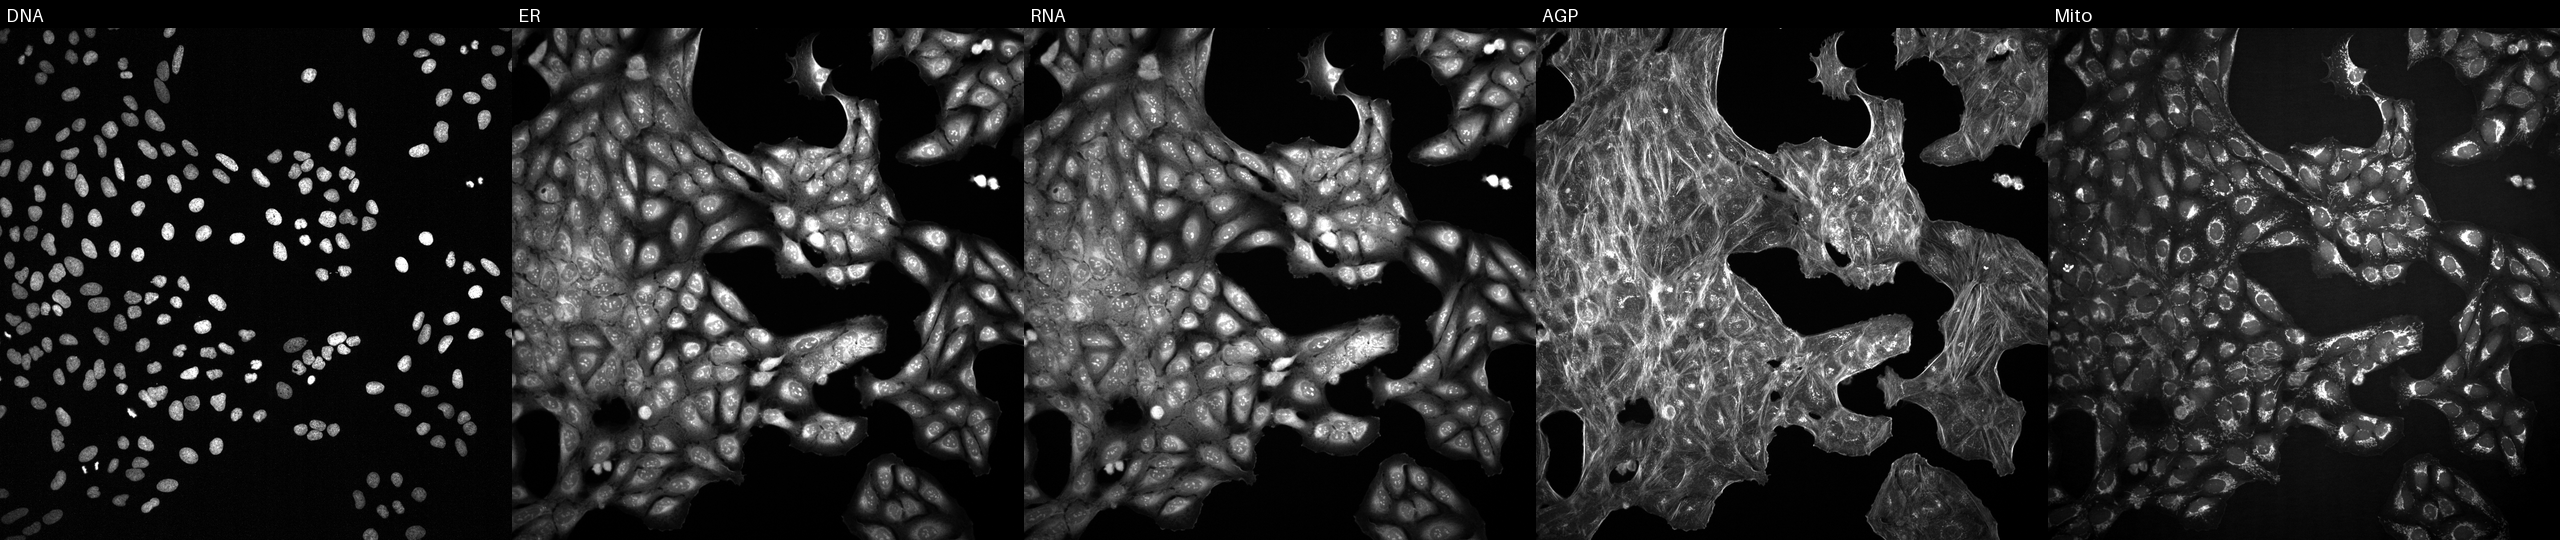
This image strip shows the five Cell Painting channels for a single field of U2OS cells with an unidentified perturbation (not annotated in JUMP metadata). The five panels, left to right, show DNA, ER, RNA, AGP, and Mito.